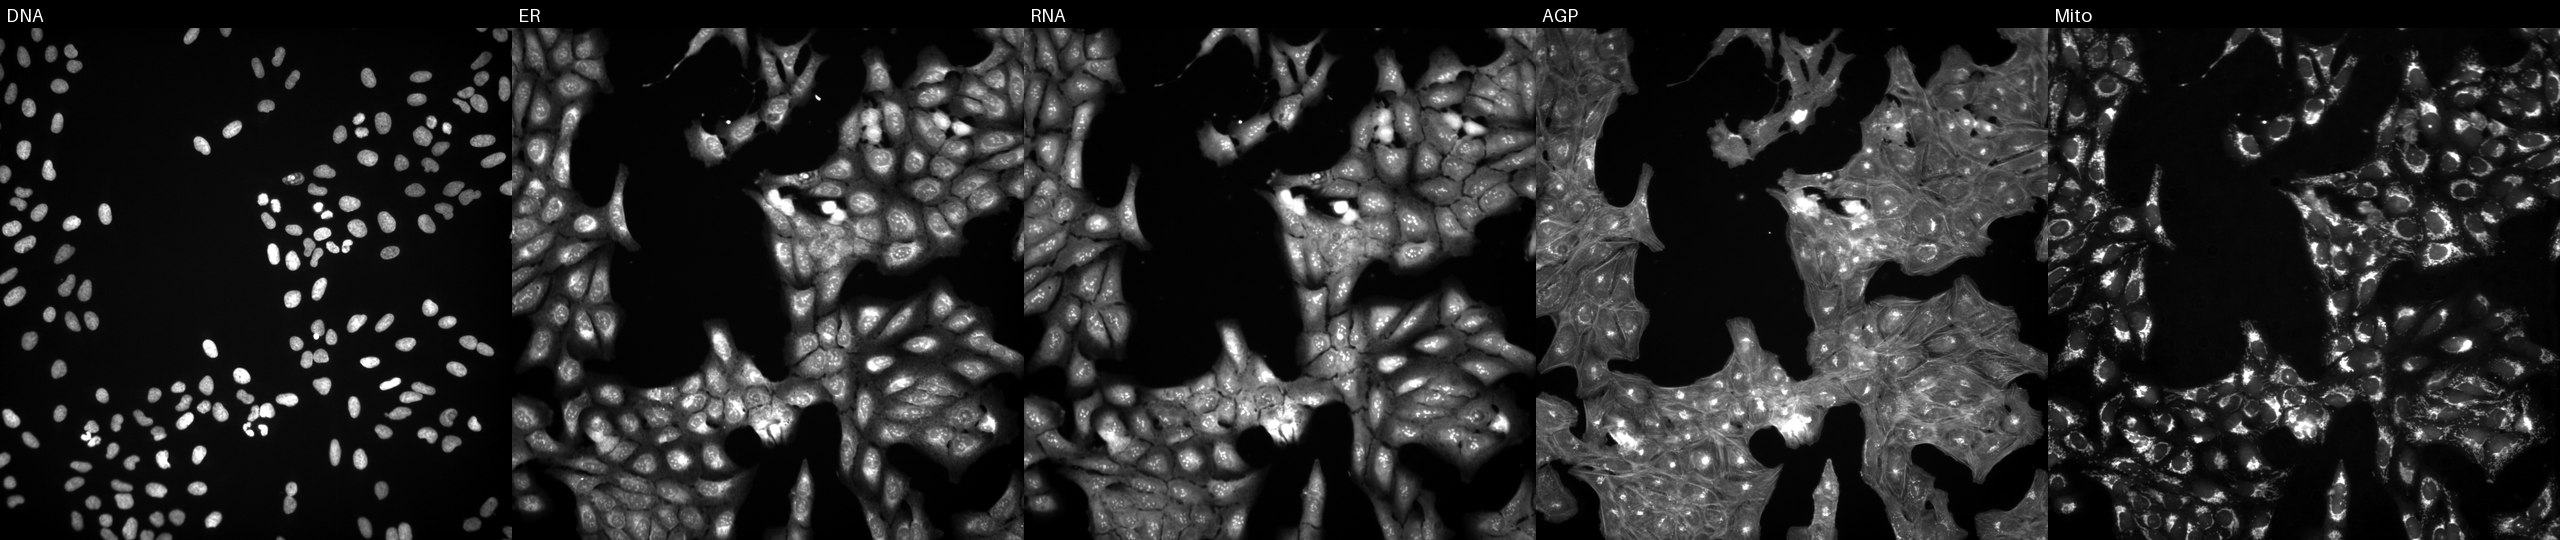
High-content fluorescence microscopy (Cell Painting). Cell line: U2OS. Perturbation: treated with DMSO vehicle only (negative control). The five panels, left to right, show DNA, ER, RNA, AGP, and Mito.